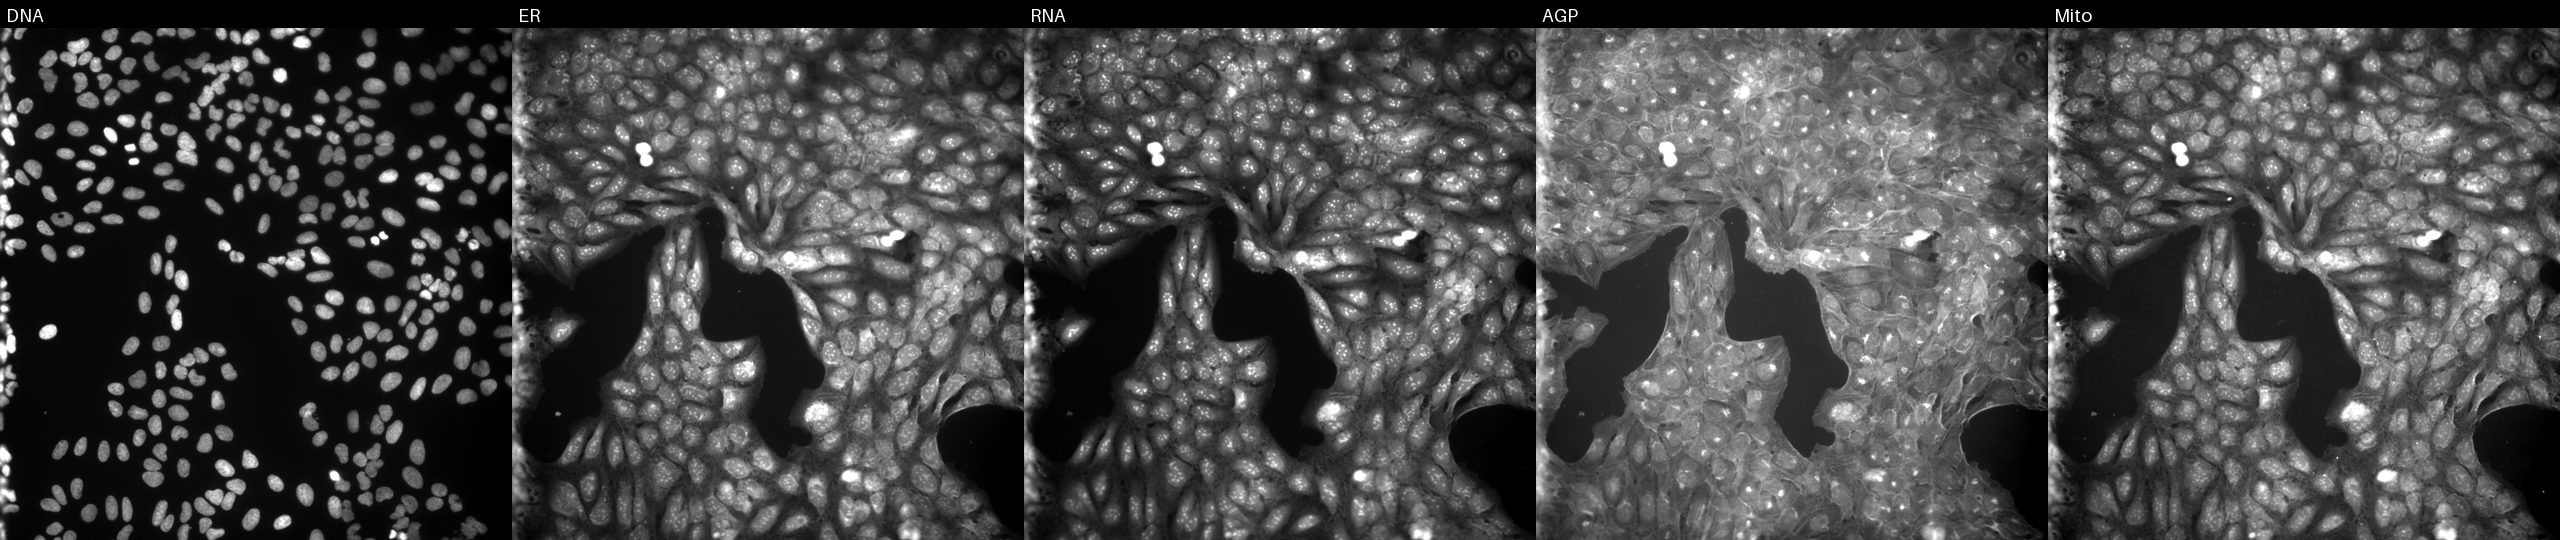
Five-channel Cell Painting image of U2OS cells exposed to DMSO alone as a negative control. From left to right: DNA (nuclei); ER (endoplasmic reticulum); RNA (nucleoli and cytoplasmic RNA); AGP (actin cytoskeleton, Golgi, and plasma membrane); Mito (mitochondria).